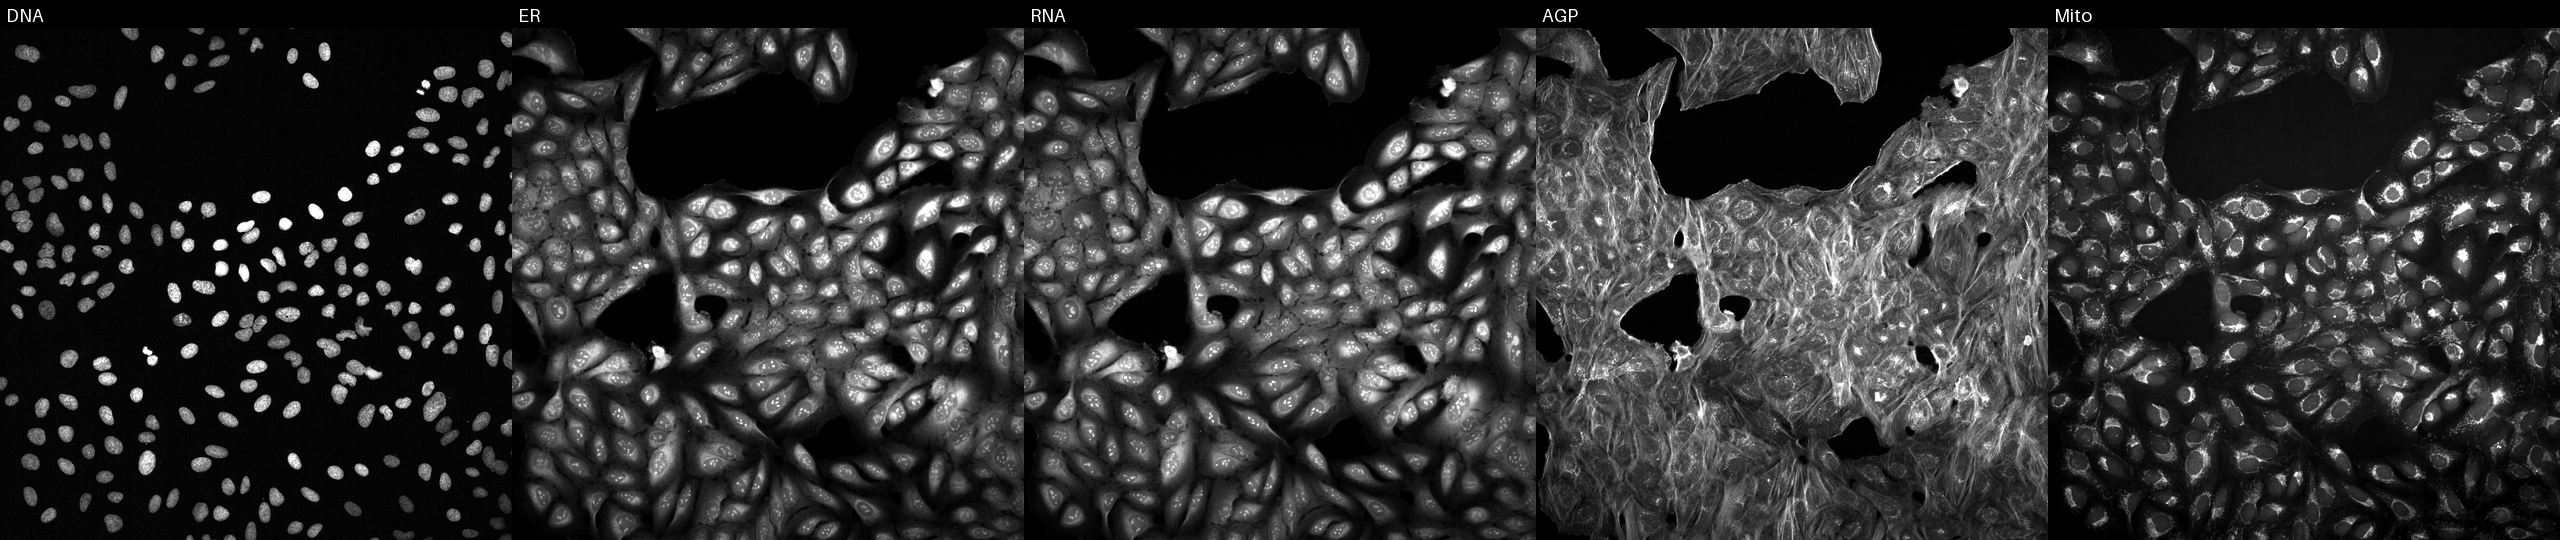
From left to right: DNA (nuclei); ER (endoplasmic reticulum); RNA (nucleoli and cytoplasmic RNA); AGP (actin cytoskeleton, Golgi, and plasma membrane); Mito (mitochondria). U2OS osteosarcoma cells with an unidentified perturbation (not annotated in JUMP metadata). Cell Painting assay, JUMP-CP dataset.